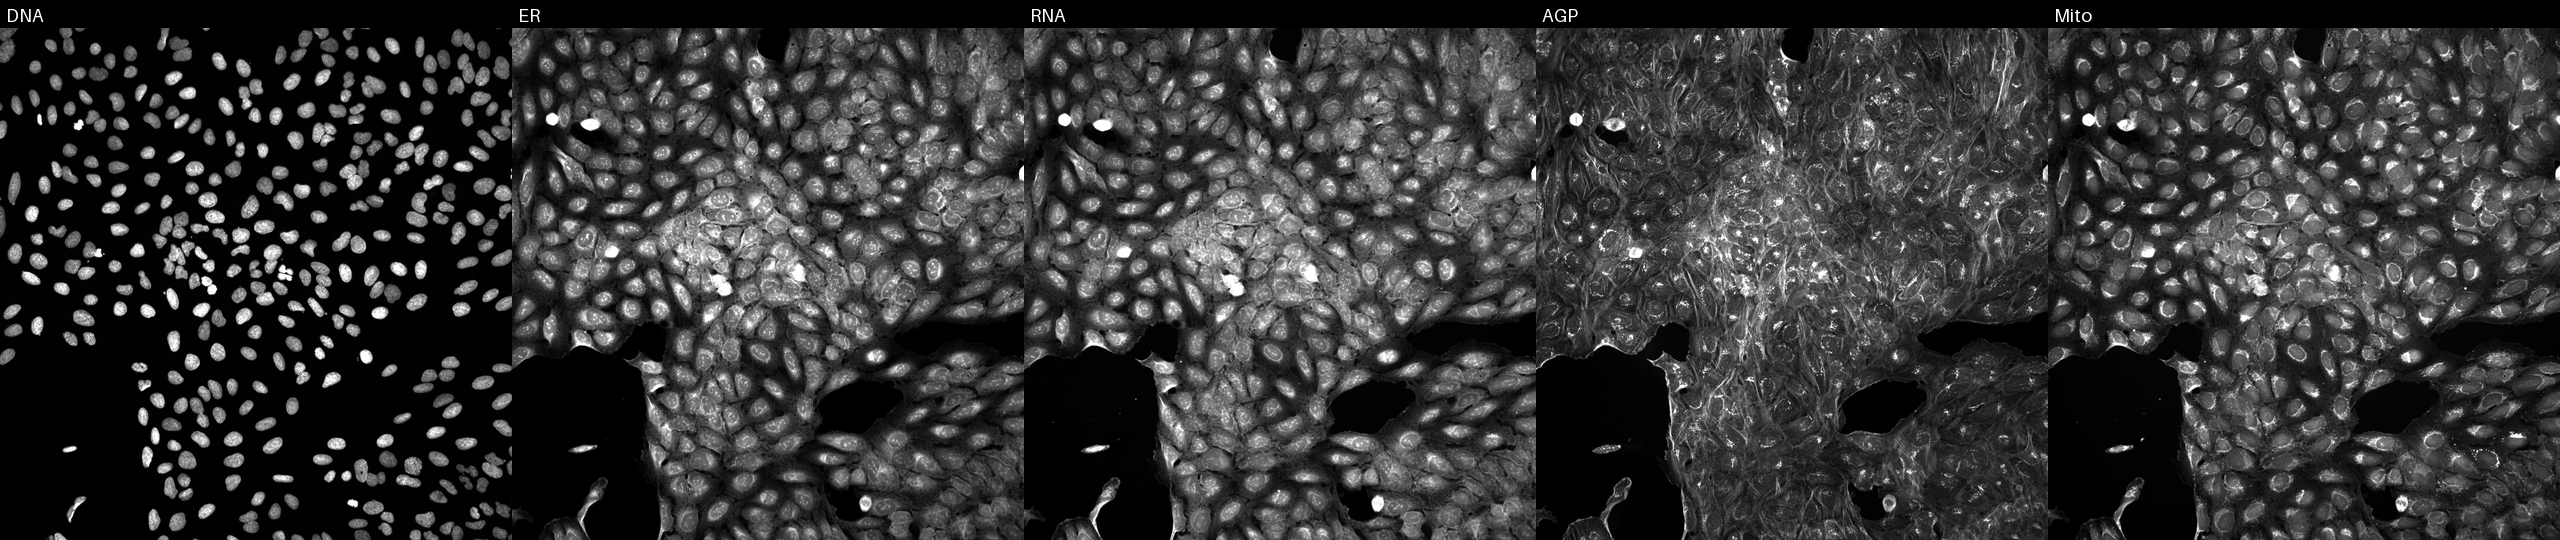
JUMP Cell Painting — COMPOUND plate. U2OS cells exposed to a small-molecule compound (InChIKey OIUSUTQPKSTSOF-UHFFFAOYSA-N) (JUMP id JCP2022_064073). Panels show, left to right, DNA (nuclei); ER (endoplasmic reticulum); RNA (nucleoli and cytoplasmic RNA); AGP (actin cytoskeleton, Golgi, and plasma membrane); Mito (mitochondria). Source 5, plate APTJUM106, well H11.